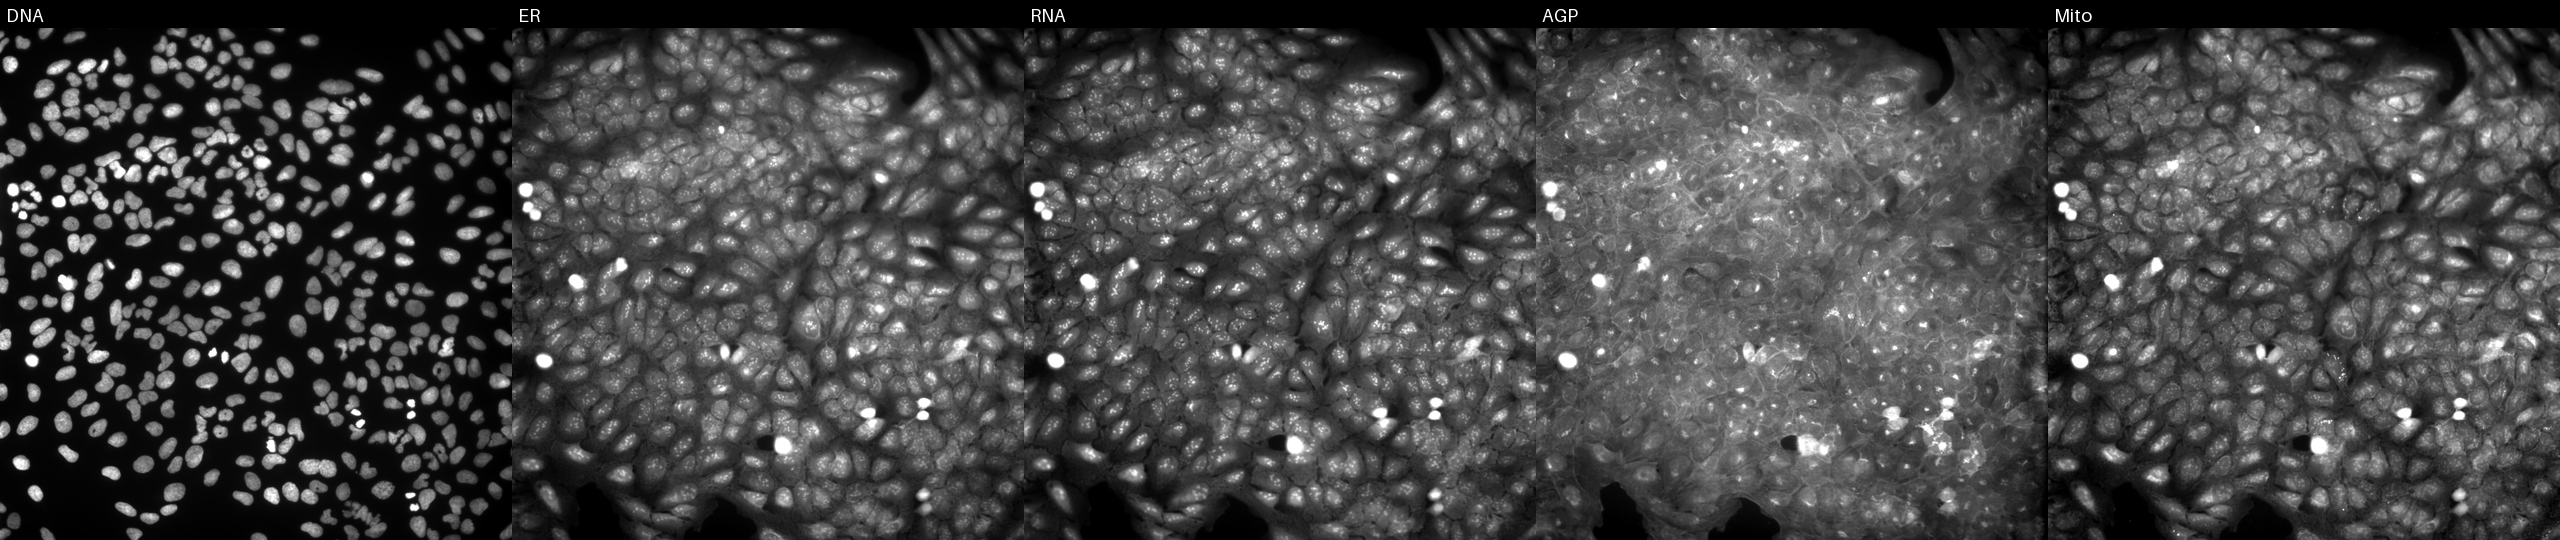
U2OS cells, Cell Painting assay, perturbed with a small-molecule compound (InChIKey HYYHTFCFCQVCSB-UHFFFAOYSA-N) (JUMP id JCP2022_033541). From left to right: DNA, ER, RNA, AGP, and Mito. Each panel is percentile-stretched 16-bit fluorescence. Source 9, plate GR00003381, well AA14.